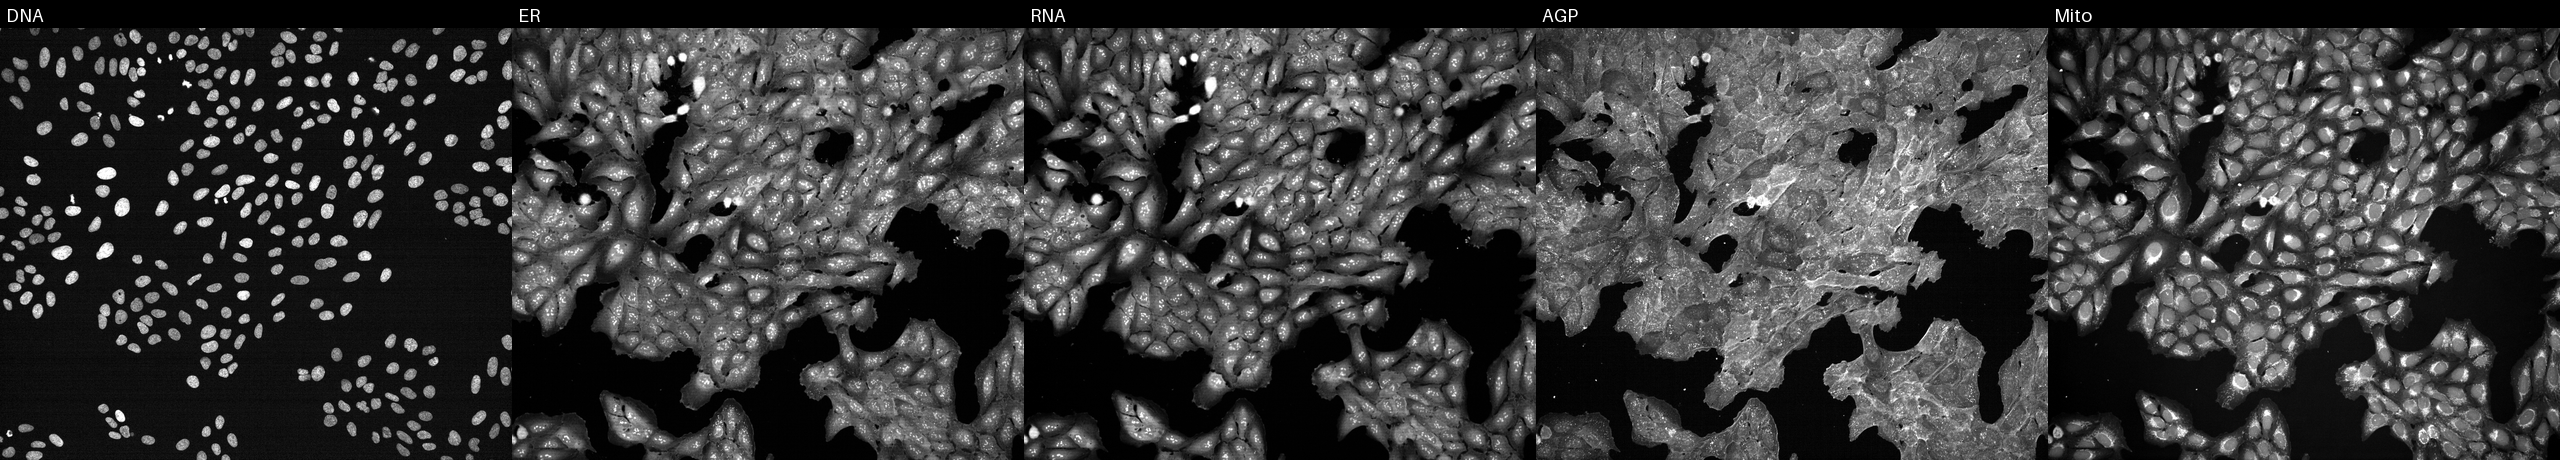
Five-channel Cell Painting image of U2OS cells exposed to a small-molecule compound (InChIKey ZQPXNYLXYNRFNP-UHFFFAOYSA-N) (JUMP id JCP2022_115049). The five panels, left to right, show DNA, ER, RNA, AGP, and Mito. Source 7, plate CP2-SC1-25, well C14.